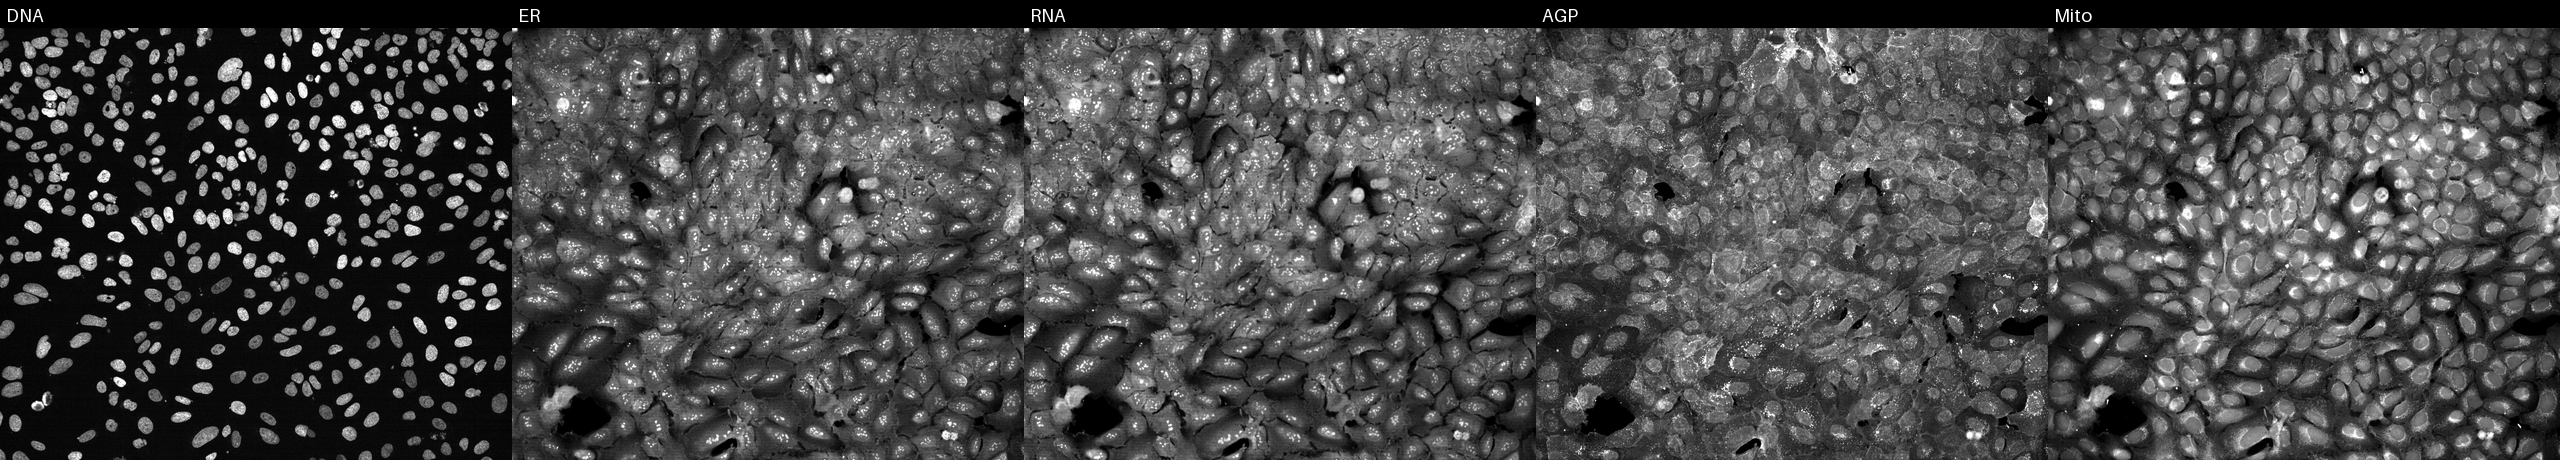
JUMP Cell Painting — CRISPR plate. U2OS cells with SEPT1 knocked out by CRISPR (JUMP id JCP2022_806261). Channels (left→right): DNA (nuclei); ER (endoplasmic reticulum); RNA (nucleoli and cytoplasmic RNA); AGP (actin cytoskeleton, Golgi, and plasma membrane); Mito (mitochondria). Source 13, plate CP-CC9-R1-01, well C13.